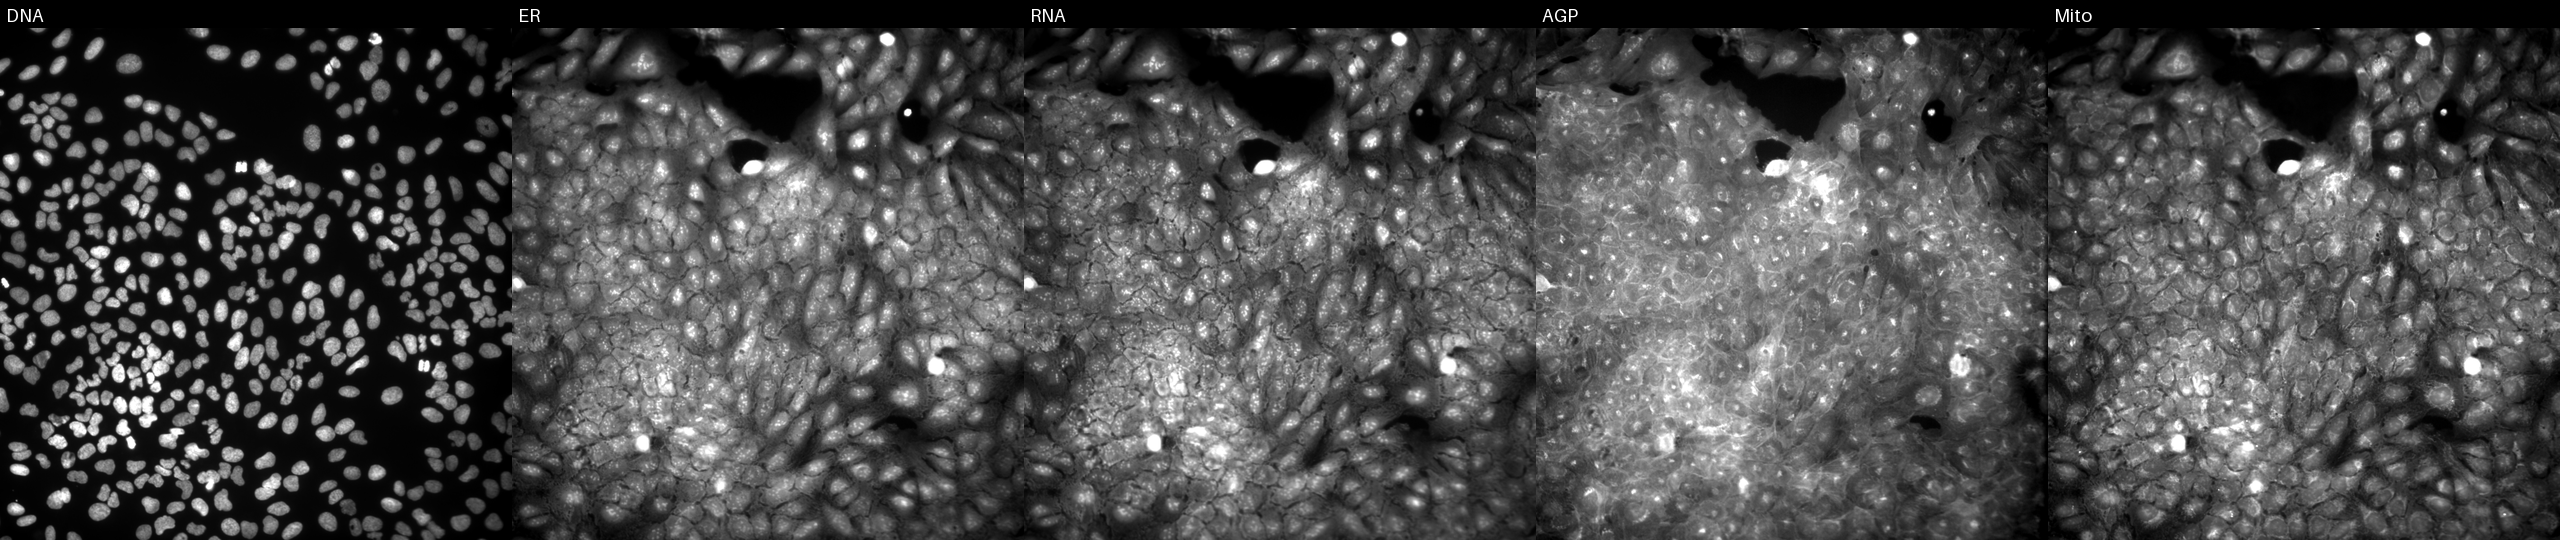
The five panels, left to right, show DNA (nuclei); ER (endoplasmic reticulum); RNA (nucleoli and cytoplasmic RNA); AGP (actin cytoskeleton, Golgi, and plasma membrane); Mito (mitochondria). U2OS osteosarcoma cells exposed to a small-molecule compound (InChIKey BZWOBHFJILYJMP-UHFFFAOYSA-N) [SMILES: O=C(NC(=S)Nc1ccc(N2CCOCC2)cc1)c1cccc(Cl)c1]. Cell Painting assay, JUMP-CP dataset.